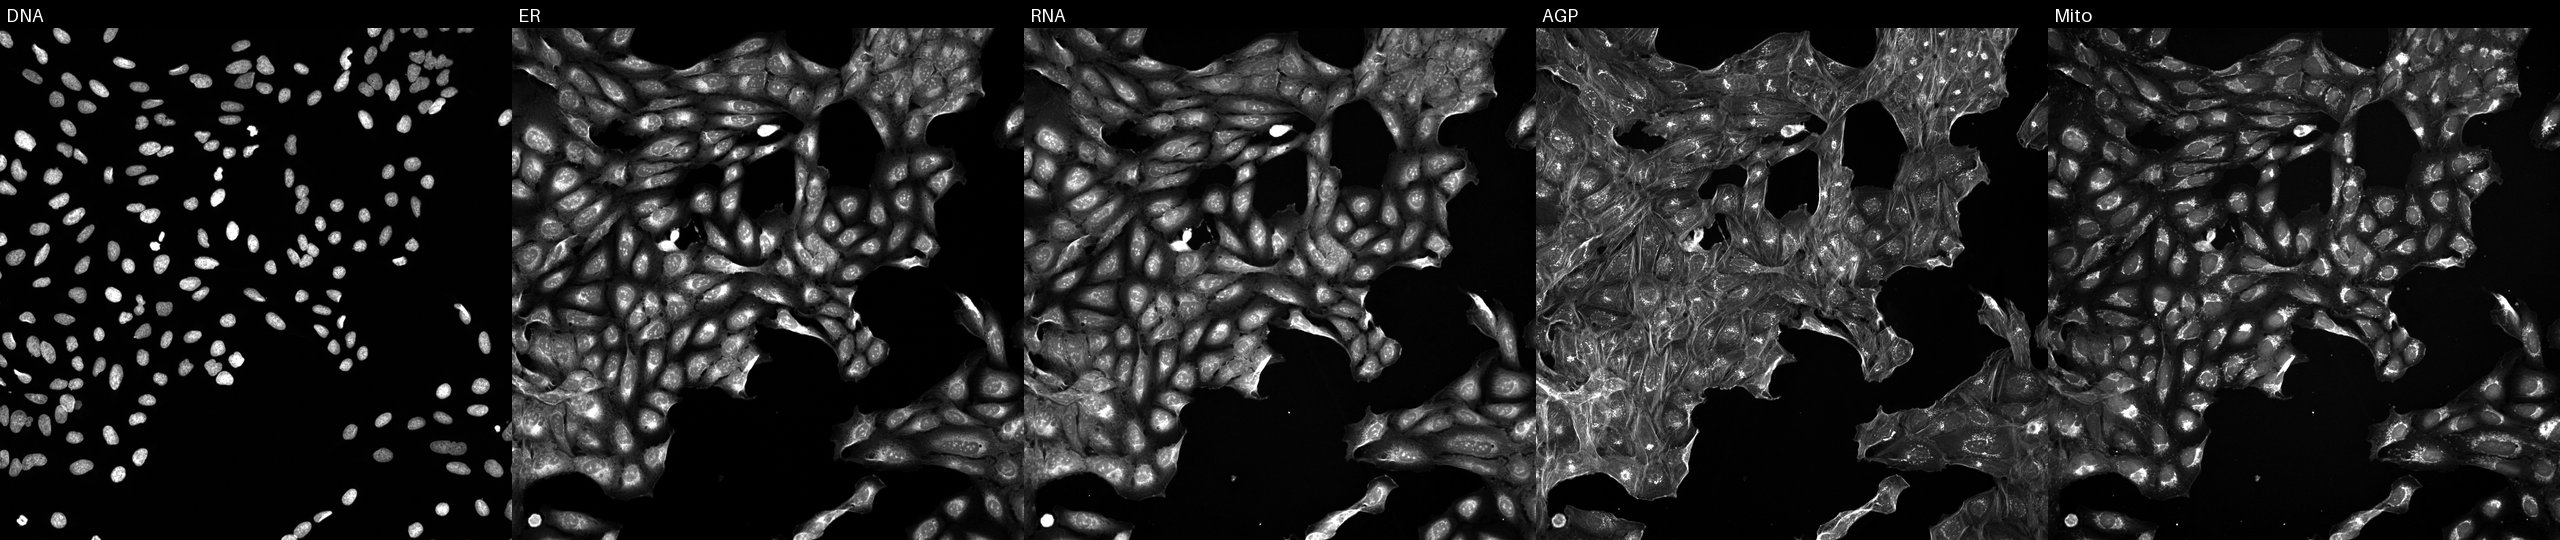
U2OS cells, Cell Painting assay, treated with a small-molecule compound (InChIKey ROBYKNONIPZMTK-UHFFFAOYSA-N) [SMILES: O=Nc1c(O)[nH]c2c(Cl)c(Cl)ccc12] (JUMP id JCP2022_079617). From left to right: Hoechst 33342, concanavalin A, SYTO 14, phalloidin and WGA, MitoTracker. Each panel is percentile-stretched 16-bit fluorescence.